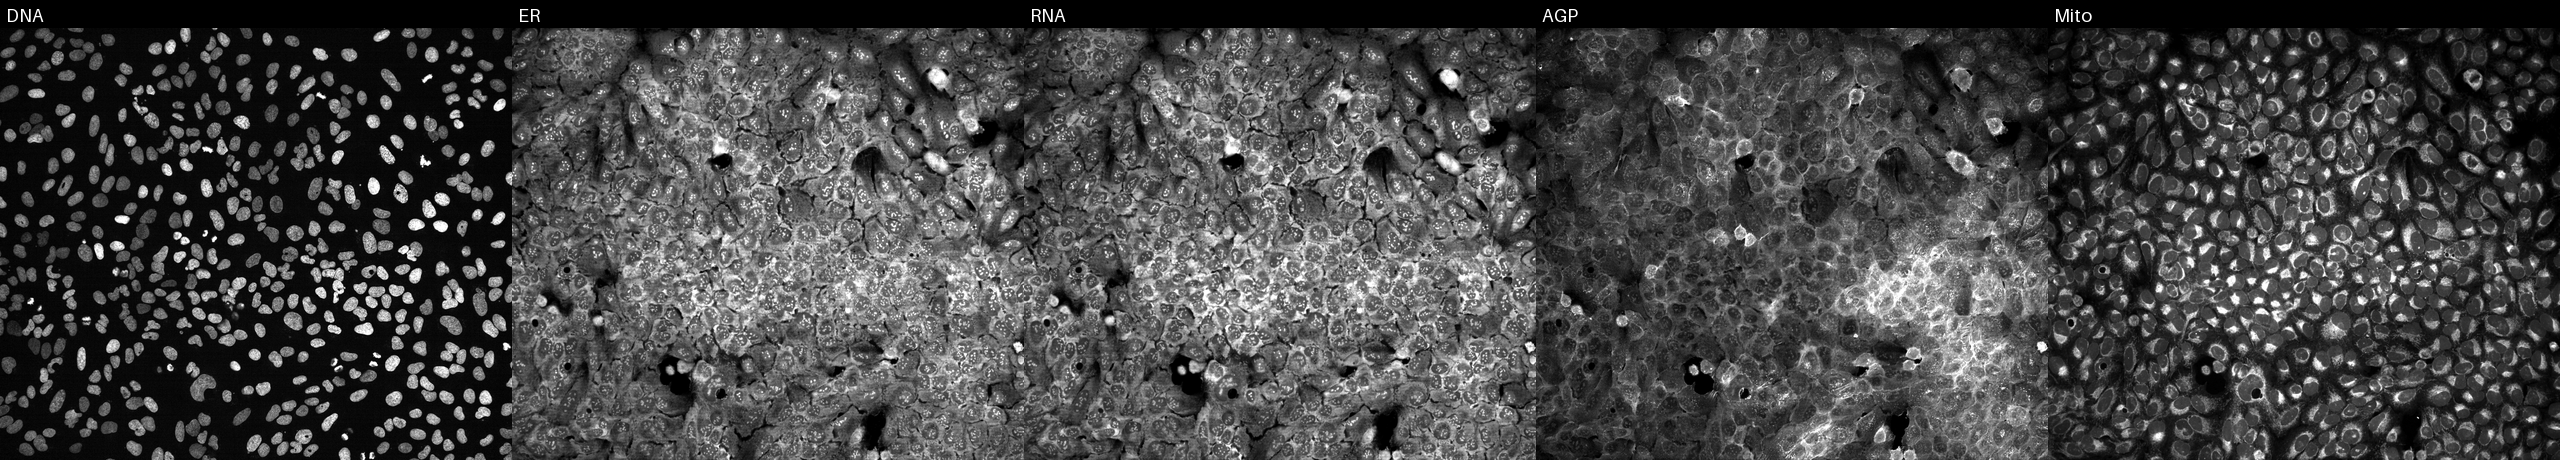
JUMP Cell Painting — CRISPR plate. U2OS cells following CRISPR knockout of GGT7 (JUMP id JCP2022_802683). From left to right: Hoechst 33342, concanavalin A, SYTO 14, phalloidin and WGA, MitoTracker.